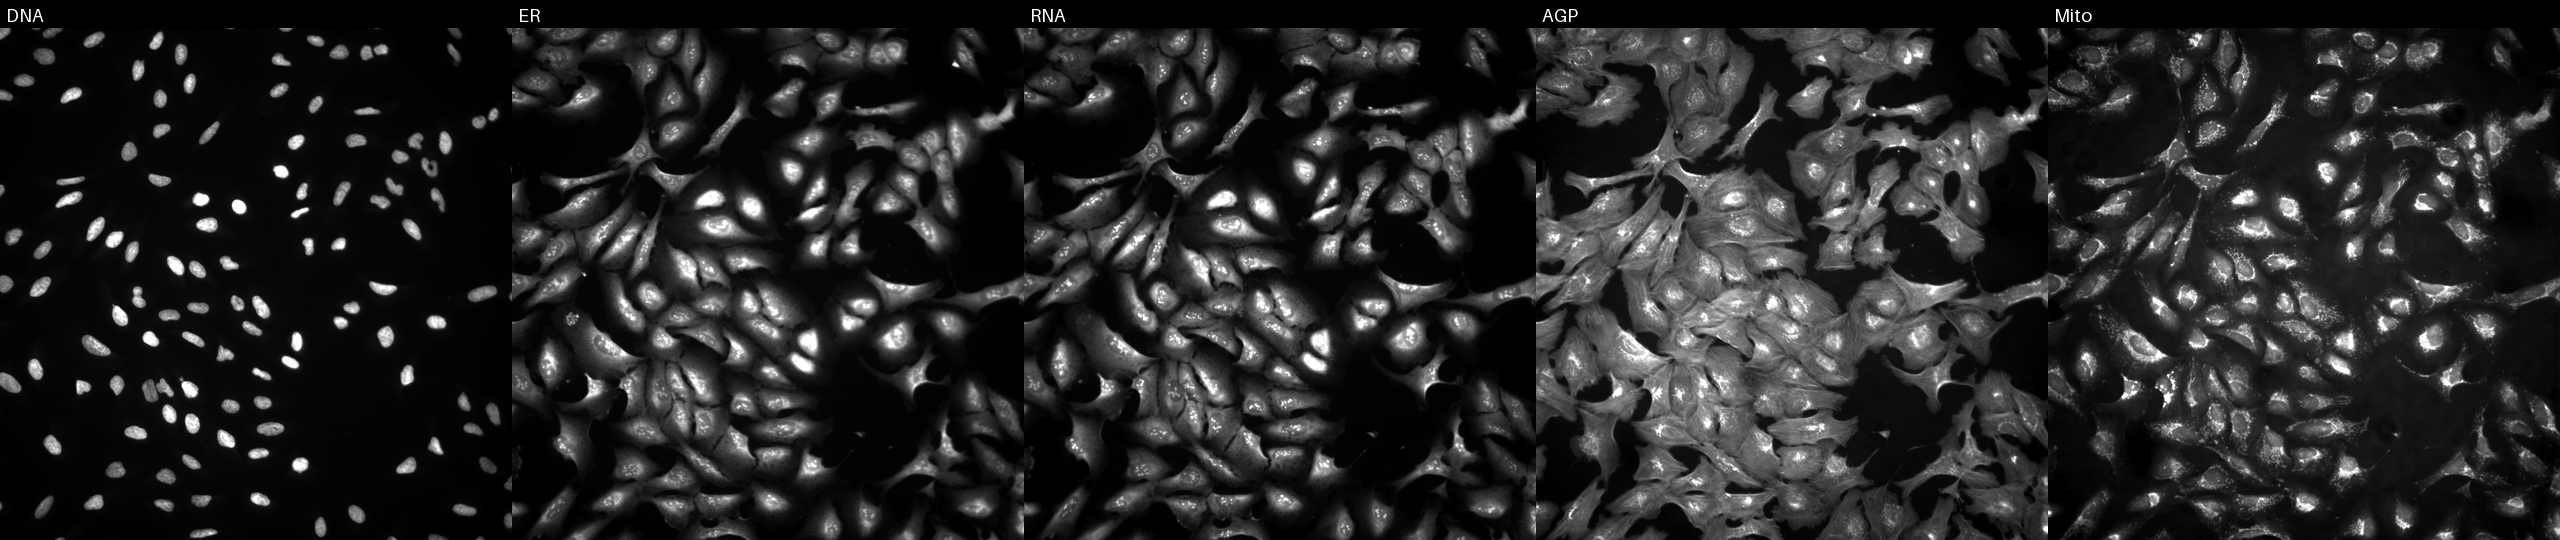
U2OS cells, Cell Painting assay, transduced with an ORF construct for PSMB2 (JUMP id JCP2022_901229). Channels (left→right): DNA, ER, RNA, AGP, and Mito. Each panel is percentile-stretched 16-bit fluorescence.